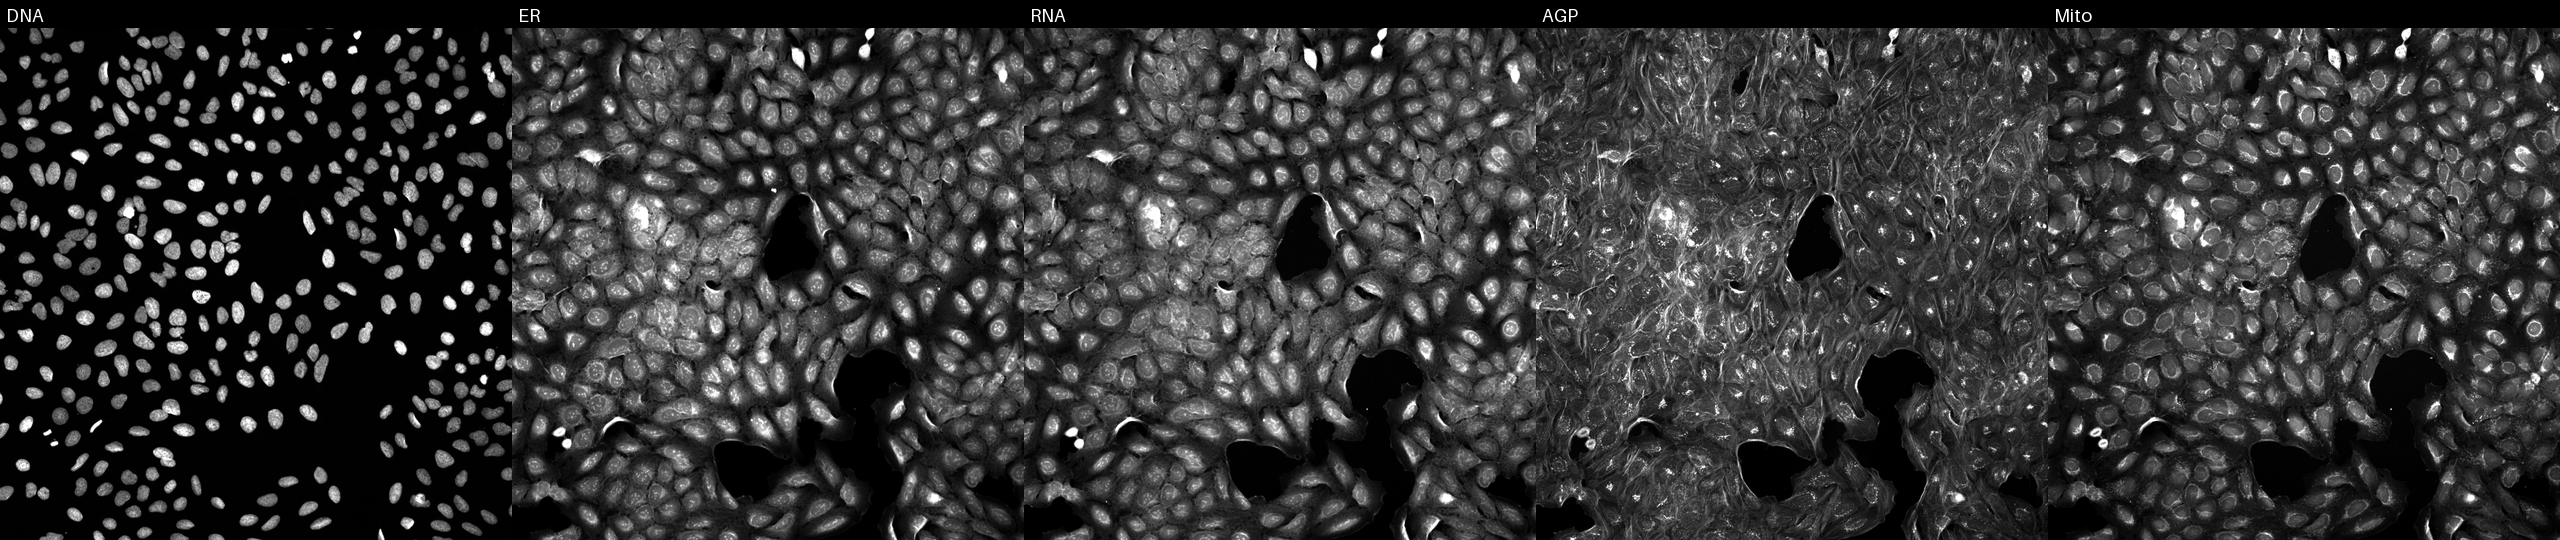
Panels show, left to right, Hoechst 33342, concanavalin A, SYTO 14, phalloidin and WGA, MitoTracker. U2OS osteosarcoma cells perturbed with a small-molecule compound (InChIKey NTLOIMQQKAWJPZ-UHFFFAOYSA-N). Cell Painting assay, JUMP-CP dataset. Source 5, plate APTJUM106, well K05.